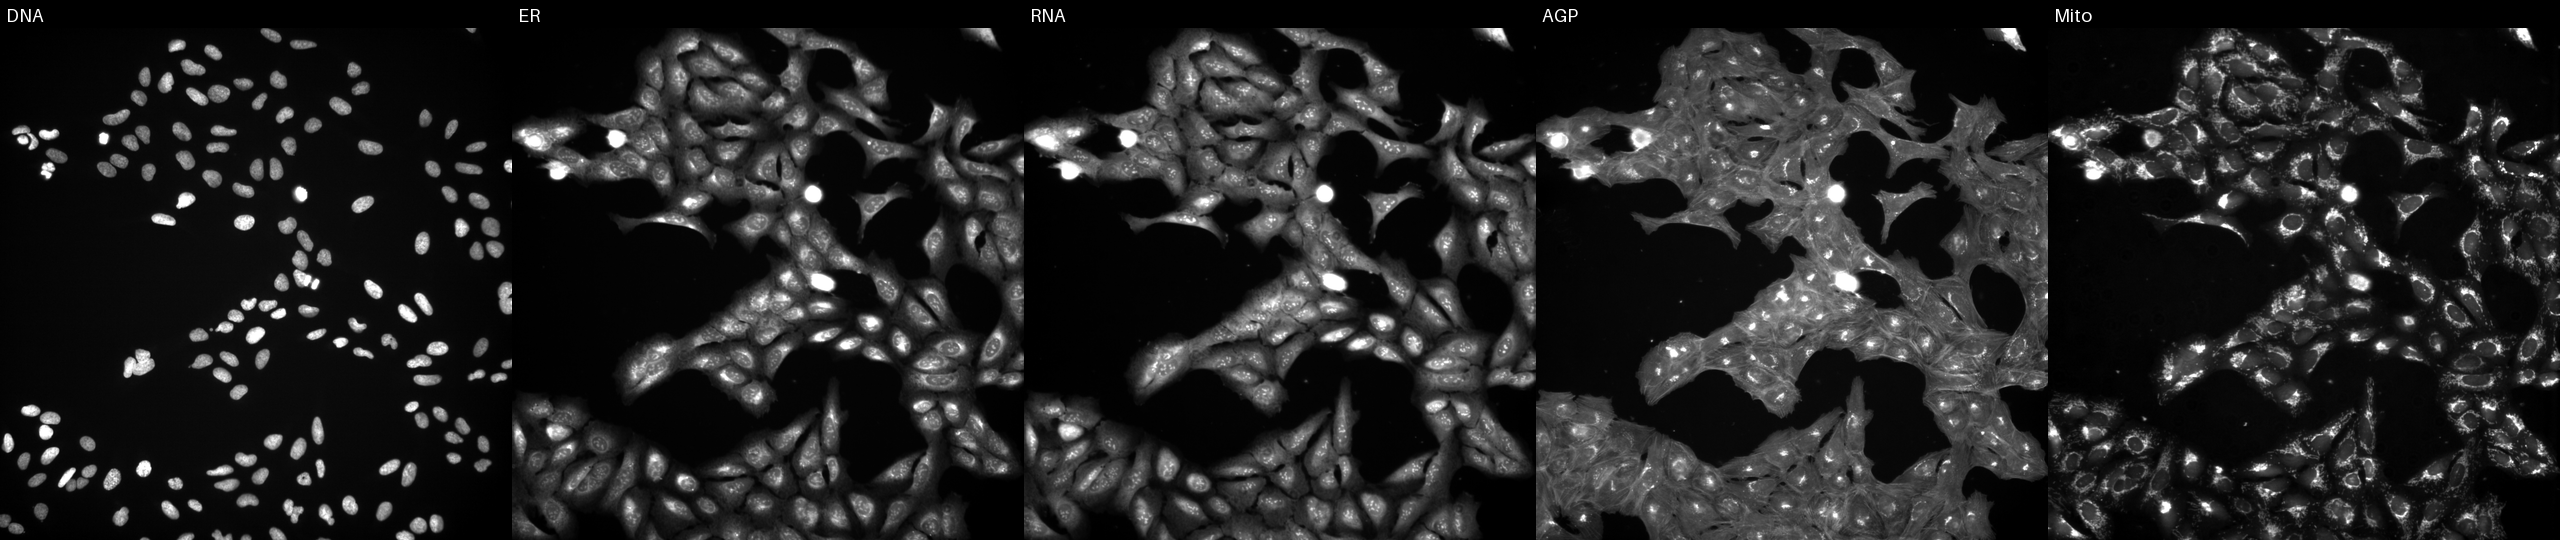
U2OS cells, Cell Painting assay, in an empty control well (no perturbation). Channels (left→right): DNA, ER, RNA, AGP, and Mito. Each panel is percentile-stretched 16-bit fluorescence. Source 3, plate BR5867b3, well L09.